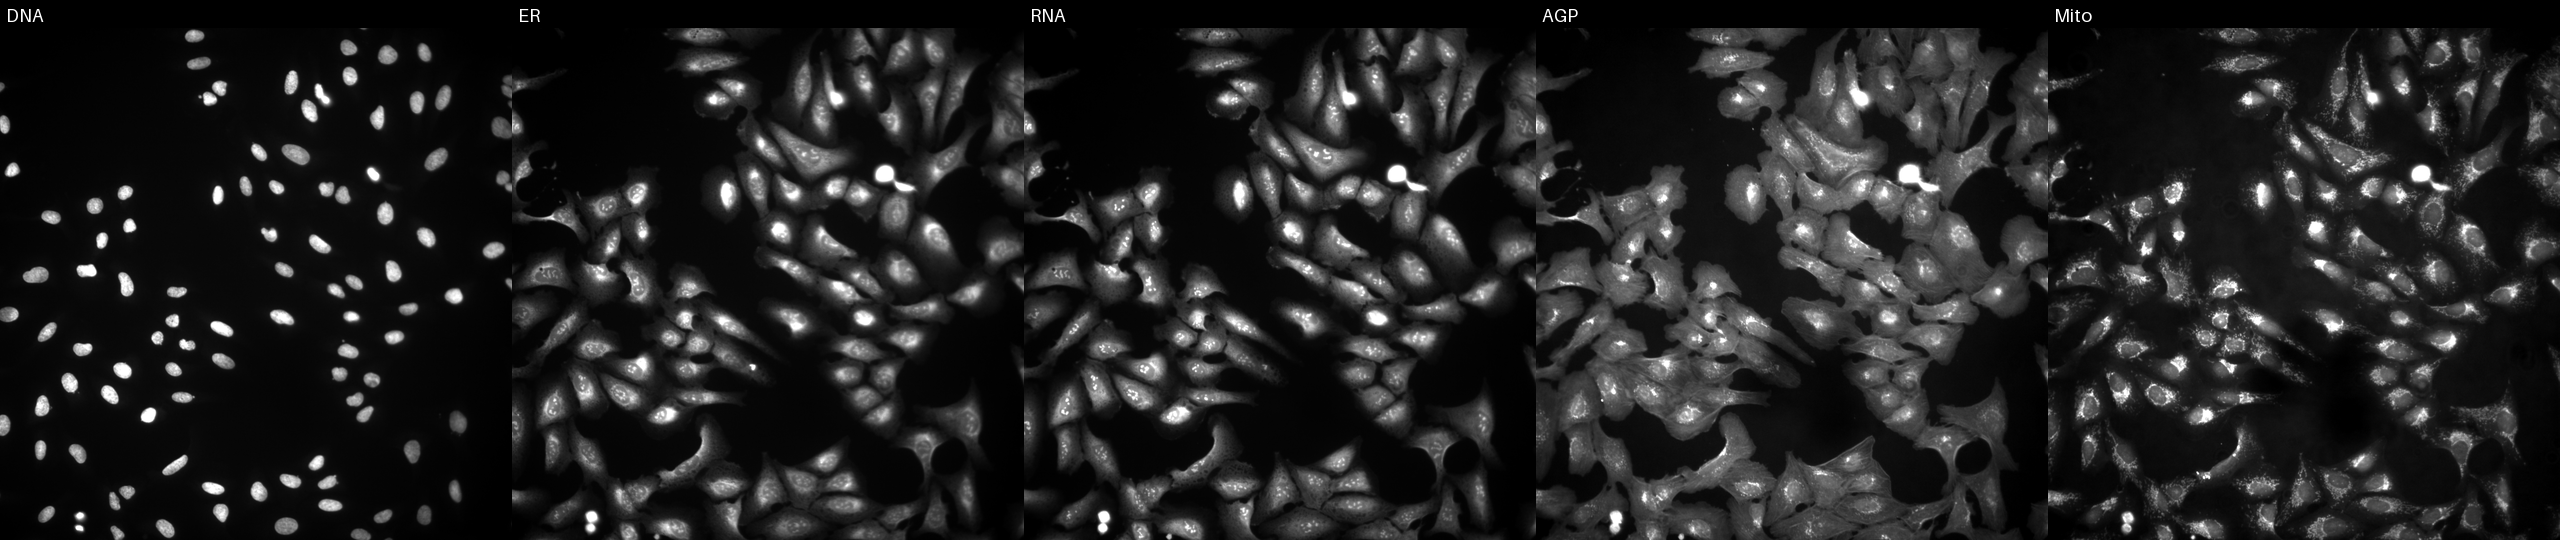
High-content fluorescence microscopy (Cell Painting). Cell line: U2OS. Perturbation: with BBX overexpressed (ORF) (JUMP id JCP2022_911490). The five panels, left to right, show Hoechst 33342, concanavalin A, SYTO 14, phalloidin and WGA, MitoTracker.